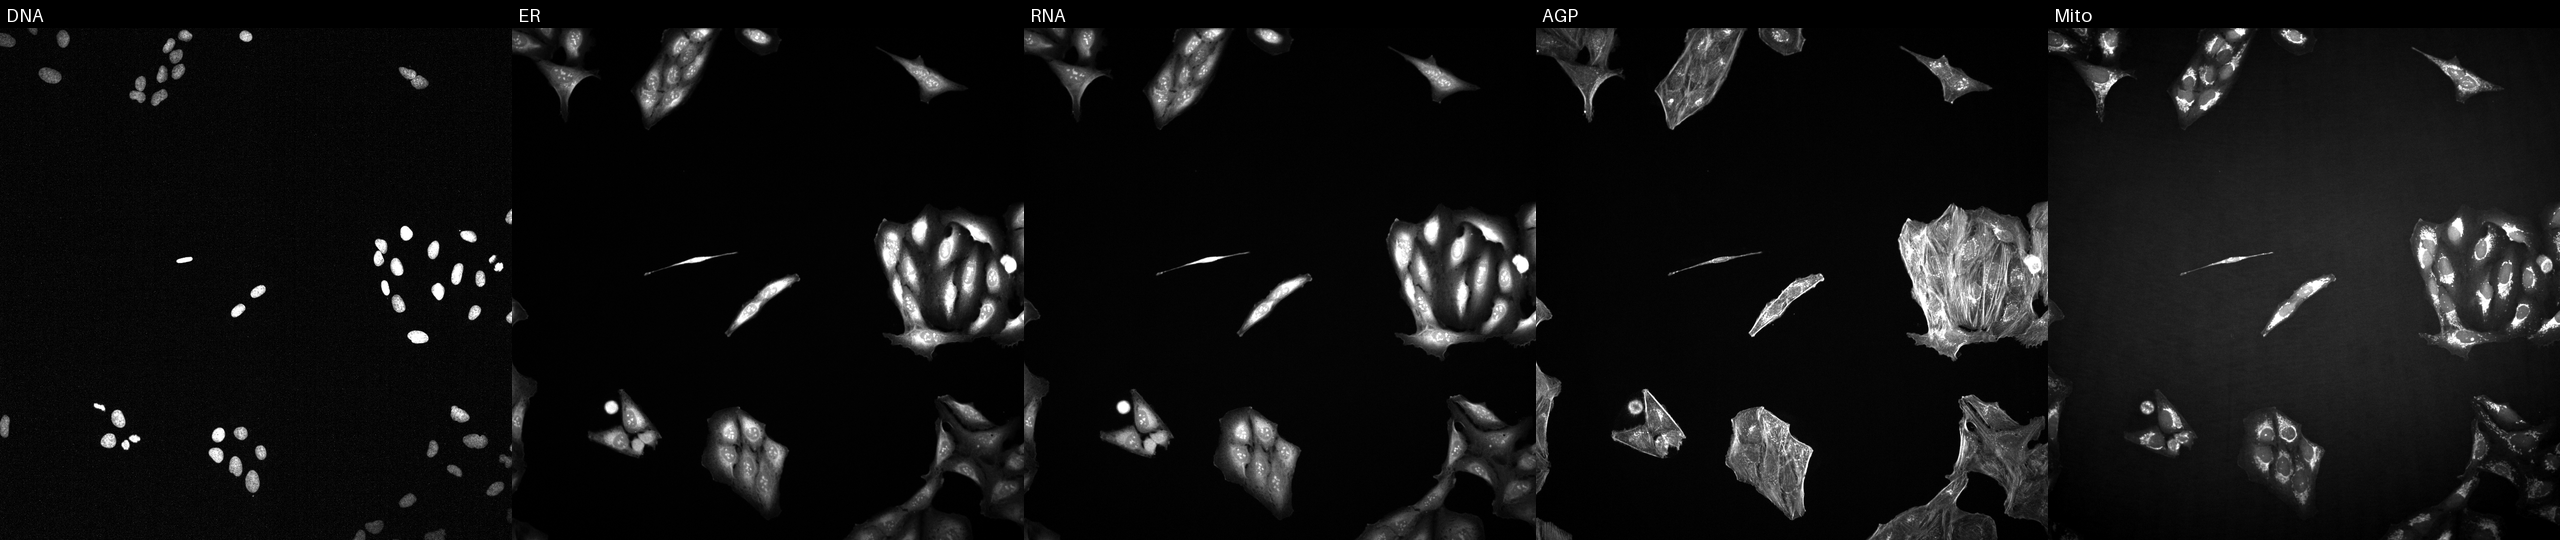
Five-channel Cell Painting image of U2OS cells exposed to a small-molecule compound (JUMP id JCP2022_050997). The five panels, left to right, show DNA (nuclei); ER (endoplasmic reticulum); RNA (nucleoli and cytoplasmic RNA); AGP (actin cytoskeleton, Golgi, and plasma membrane); Mito (mitochondria).